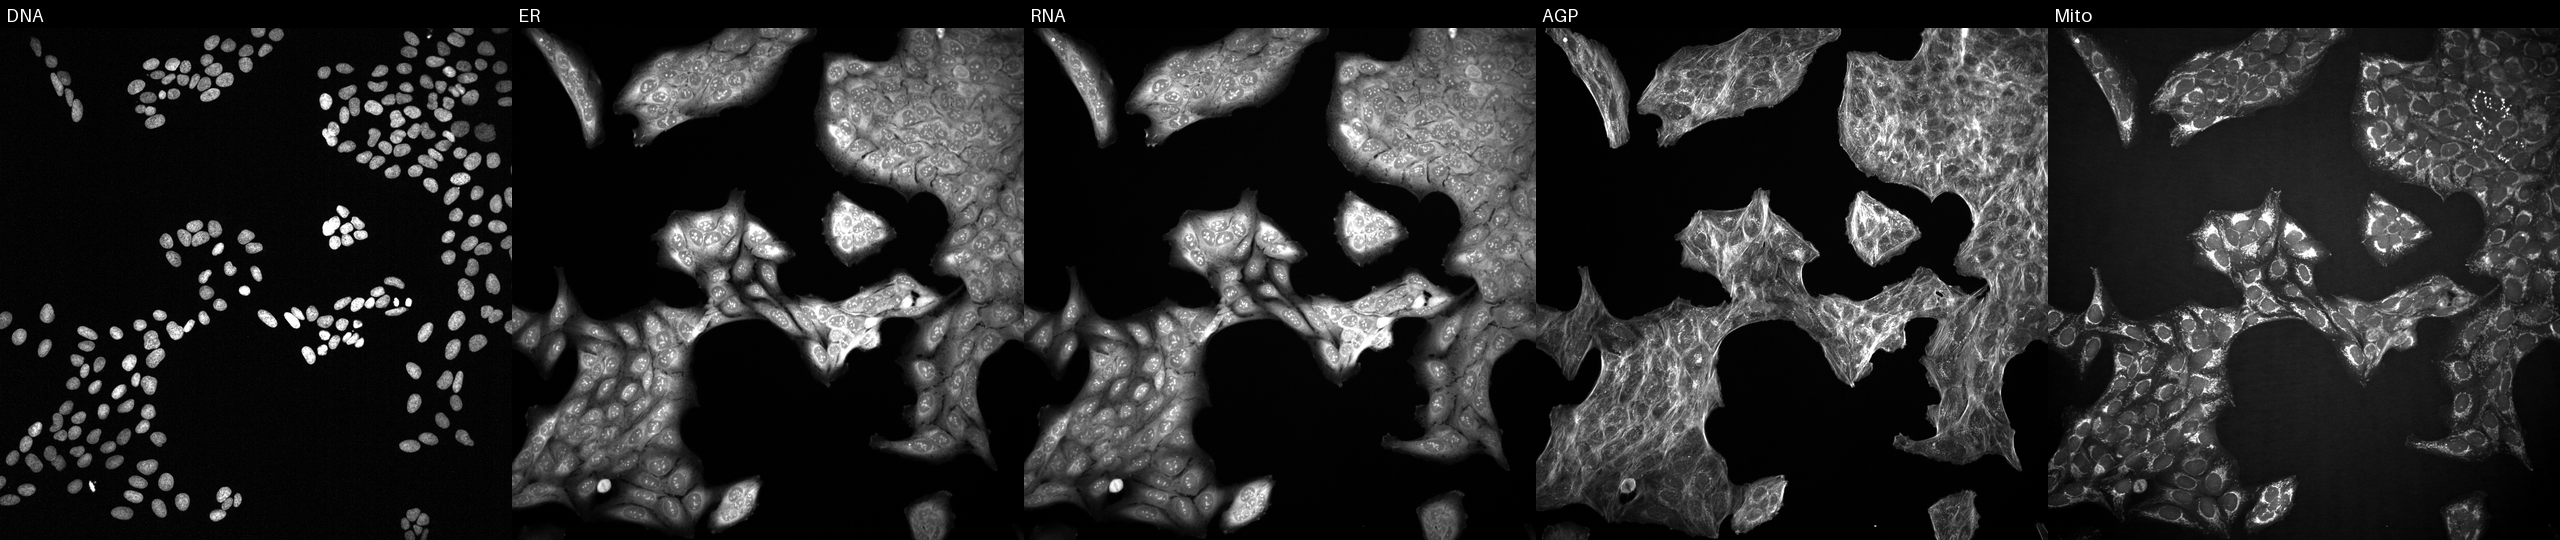
U2OS cells, Cell Painting assay, treated with LY2109761 (positive-control compound) (JUMP id JCP2022_035095). Panels show, left to right, DNA (nuclei); ER (endoplasmic reticulum); RNA (nucleoli and cytoplasmic RNA); AGP (actin cytoskeleton, Golgi, and plasma membrane); Mito (mitochondria). Each panel is percentile-stretched 16-bit fluorescence.